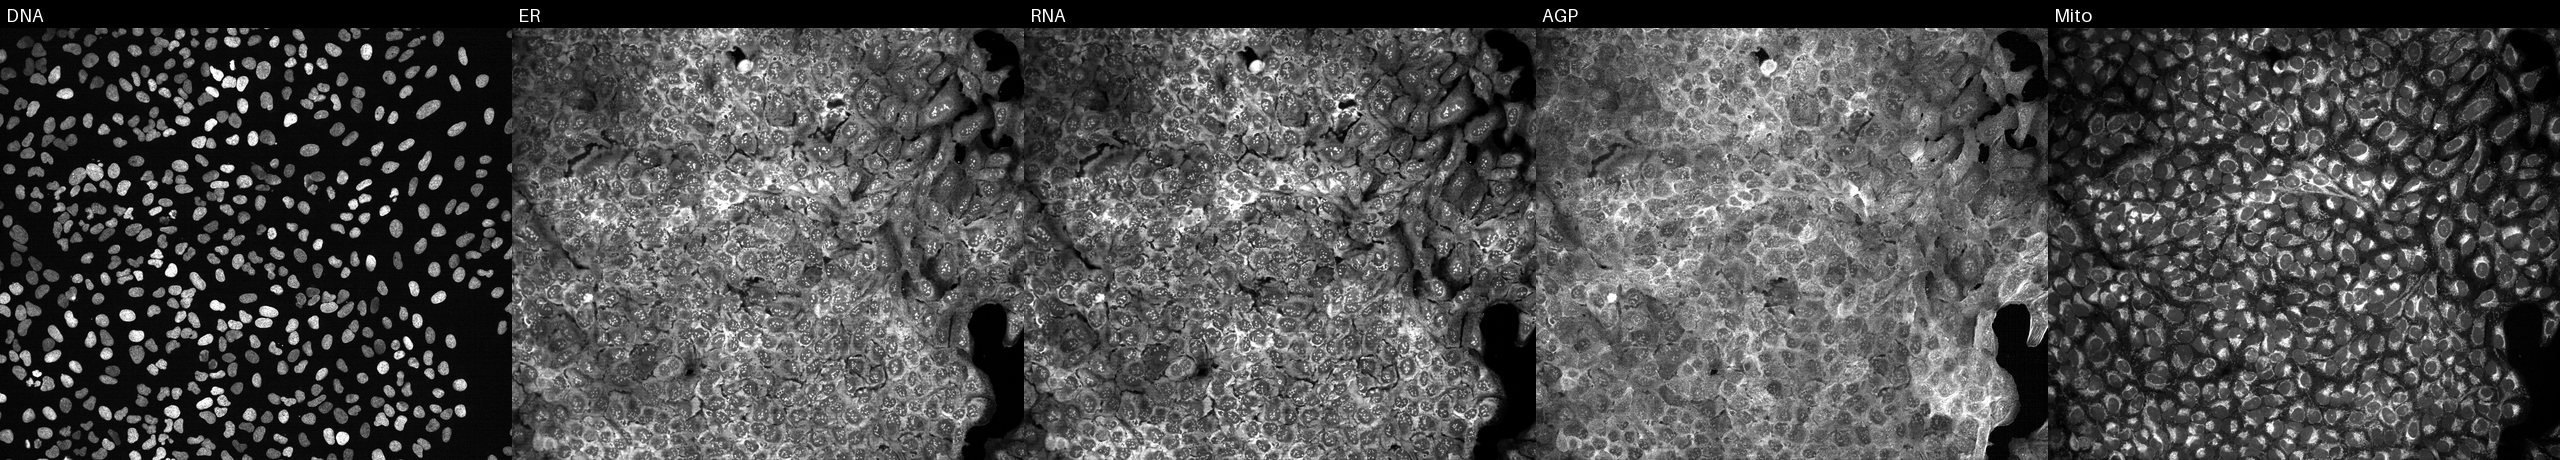
Five-channel Cell Painting image of U2OS cells with no CRISPR guide (negative control) (JUMP id JCP2022_800001). From left to right: DNA, ER, RNA, AGP, and Mito.